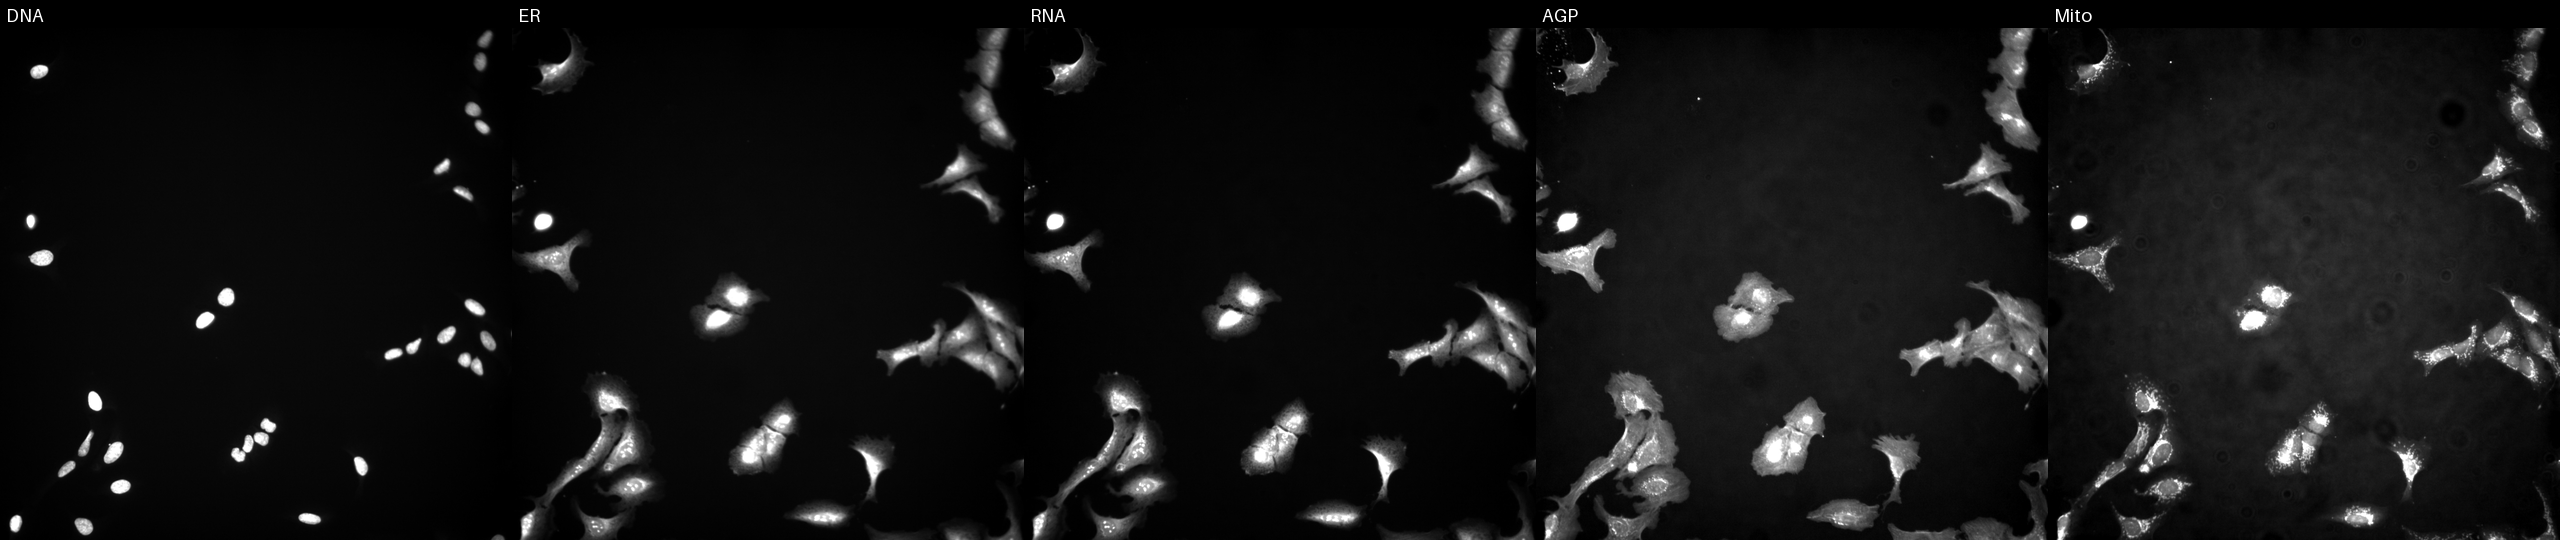
U2OS cells, Cell Painting assay, untreated (empty-well control). Panels show, left to right, DNA (nuclei); ER (endoplasmic reticulum); RNA (nucleoli and cytoplasmic RNA); AGP (actin cytoskeleton, Golgi, and plasma membrane); Mito (mitochondria). Each panel is percentile-stretched 16-bit fluorescence.